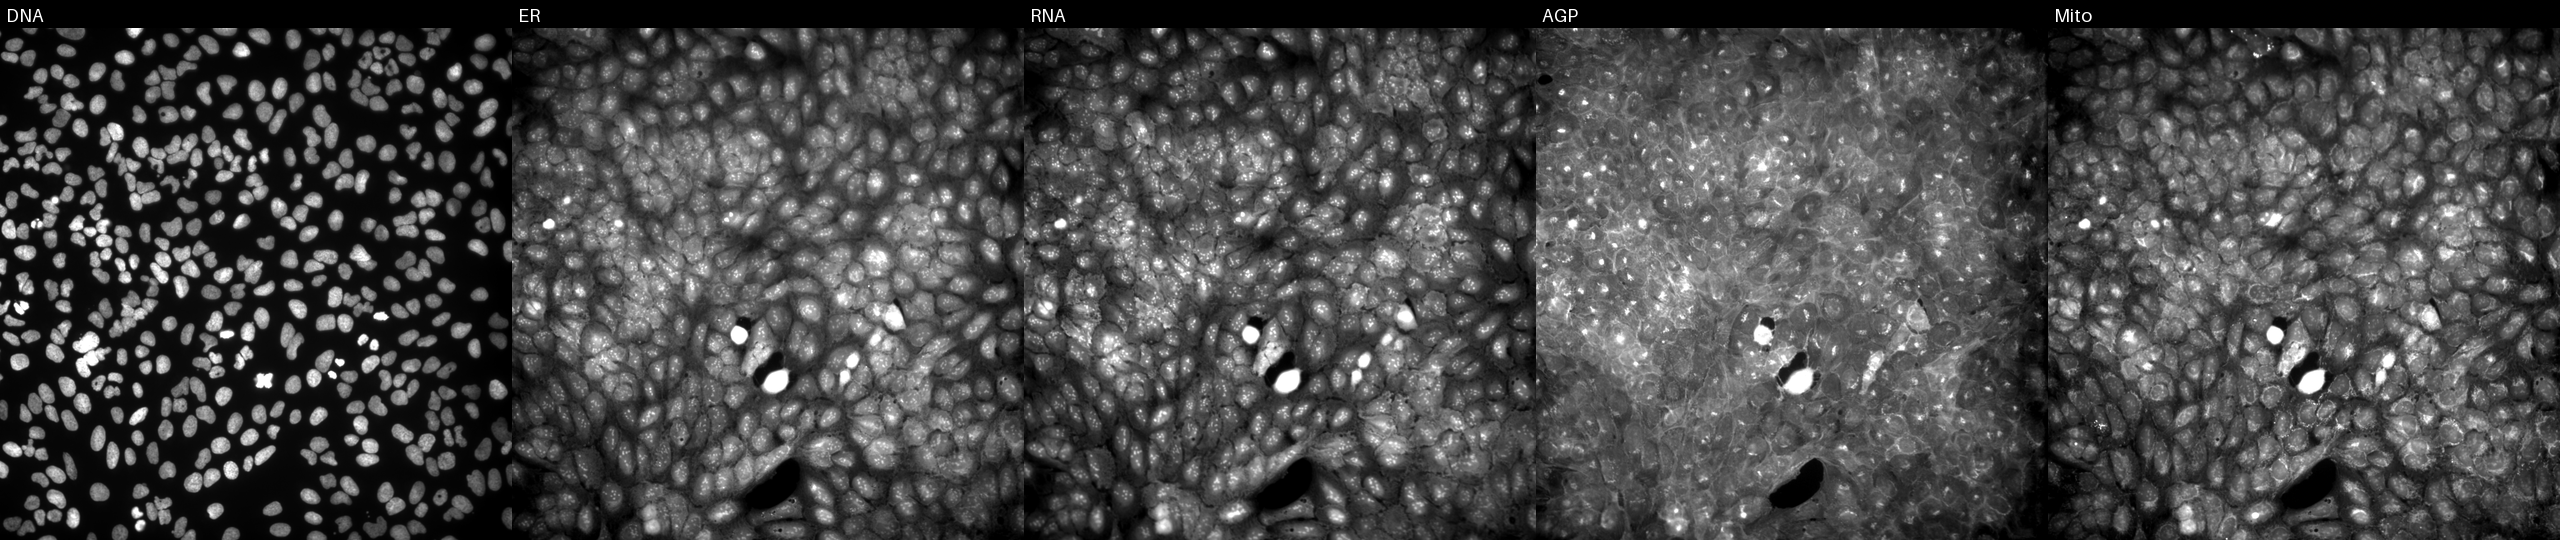
U2OS cells, Cell Painting assay, exposed to a small-molecule compound (InChIKey NCWOUEADXVRVBO-UHFFFAOYSA-N). Channels (left→right): DNA (nuclei); ER (endoplasmic reticulum); RNA (nucleoli and cytoplasmic RNA); AGP (actin cytoskeleton, Golgi, and plasma membrane); Mito (mitochondria). Each panel is percentile-stretched 16-bit fluorescence.